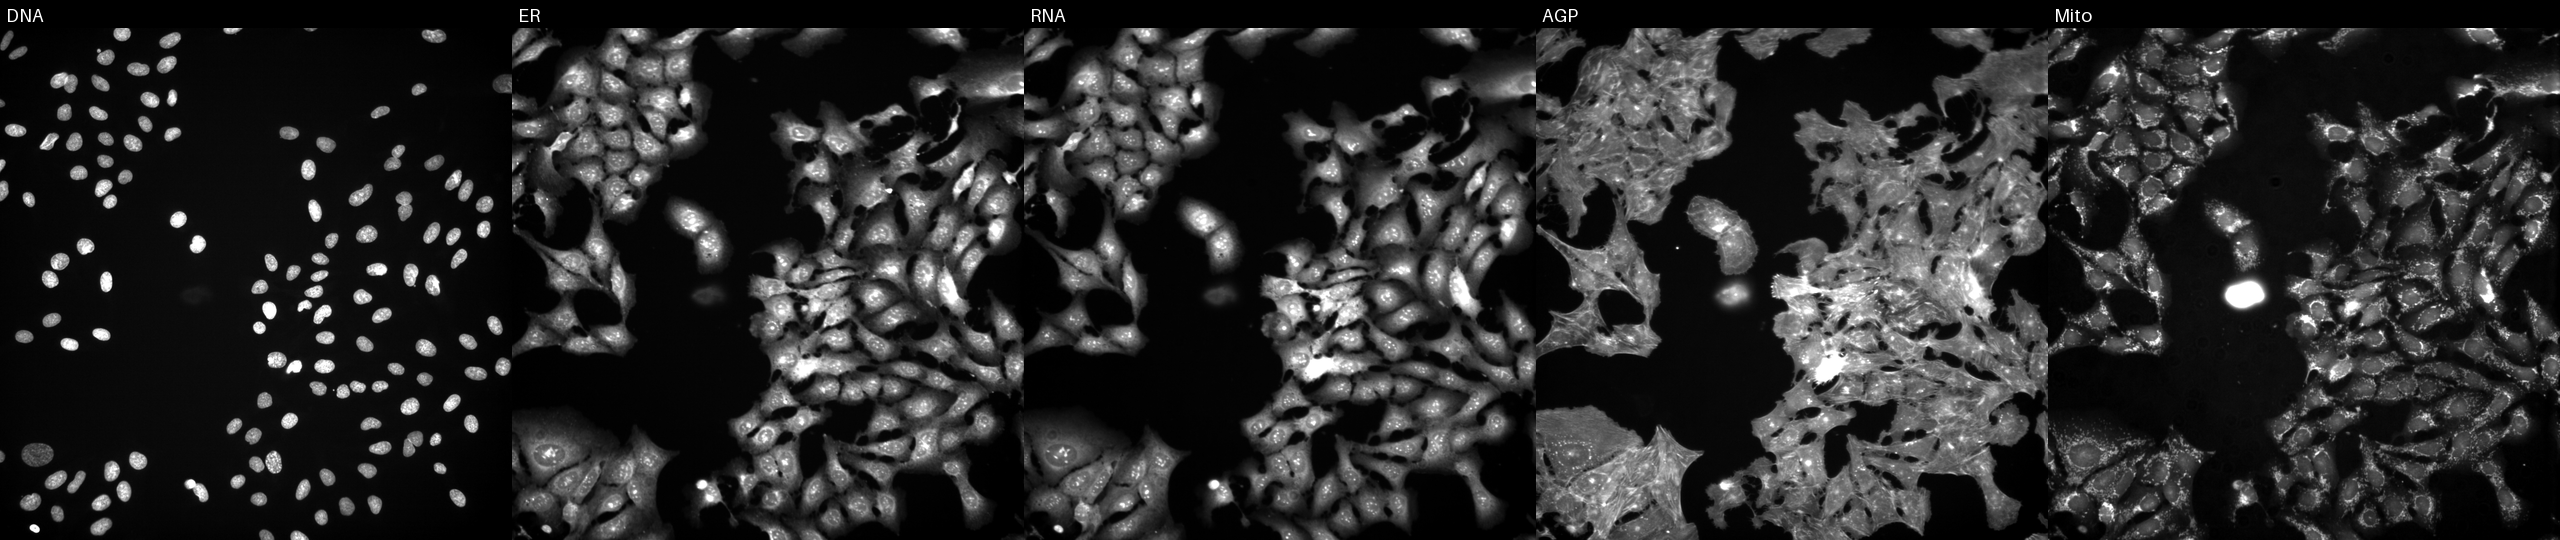
The five panels, left to right, show Hoechst 33342, concanavalin A, SYTO 14, phalloidin and WGA, MitoTracker. U2OS osteosarcoma cells exposed to the positive-control compound FK-866. Cell Painting assay, JUMP-CP dataset.